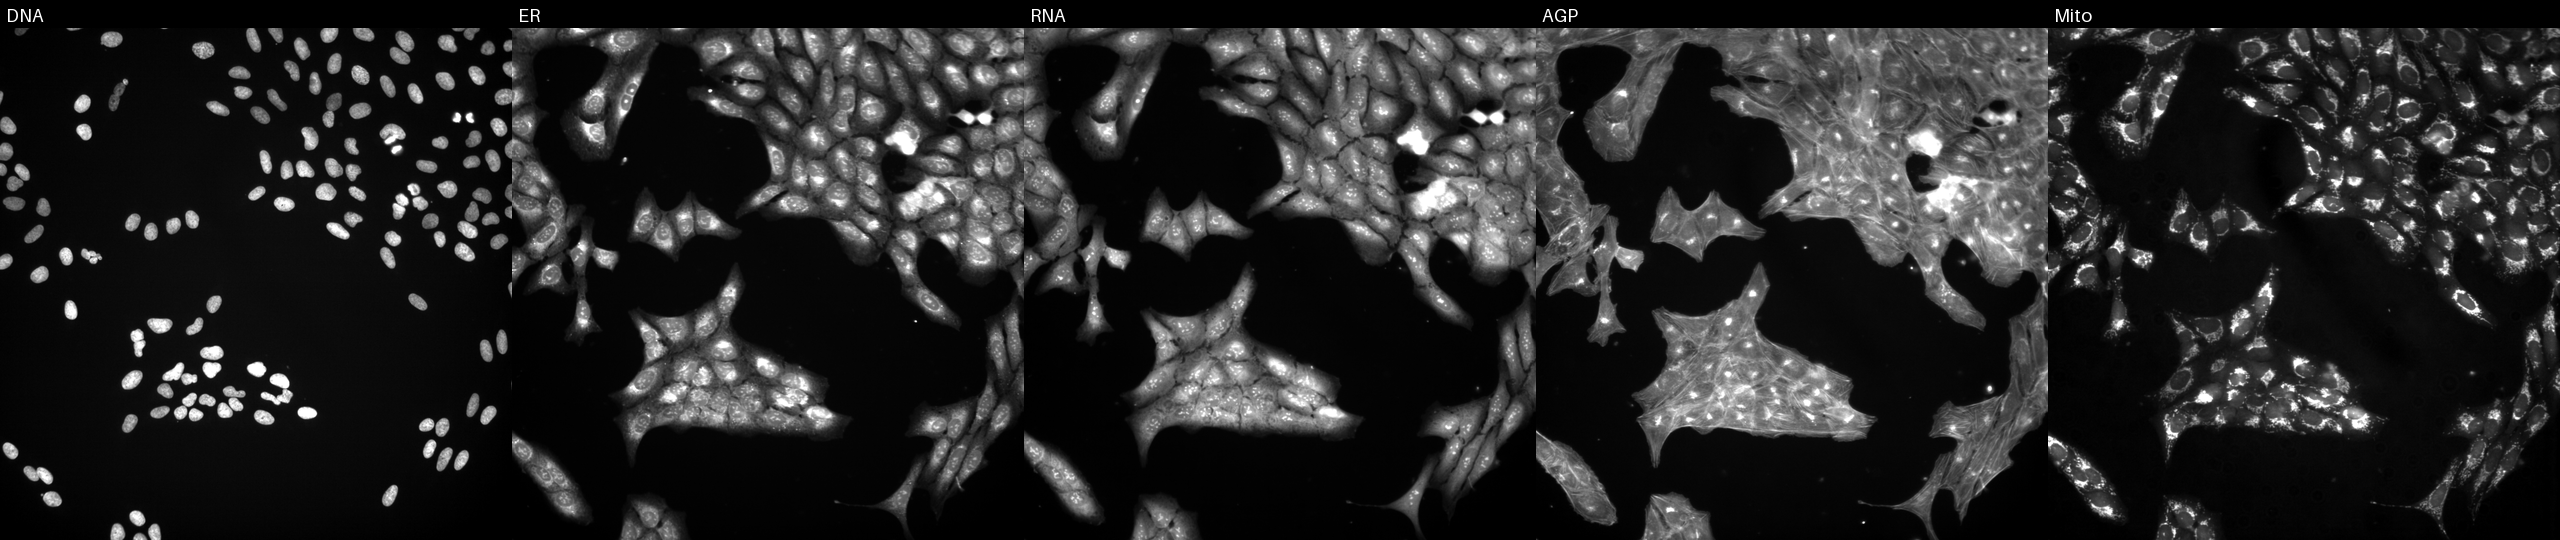
JUMP Cell Painting — TARGET2 plate. U2OS cells treated with a small-molecule compound (InChIKey MXJWRABVEGLYDG-UHFFFAOYSA-N). The five panels, left to right, show DNA, ER, RNA, AGP, and Mito.